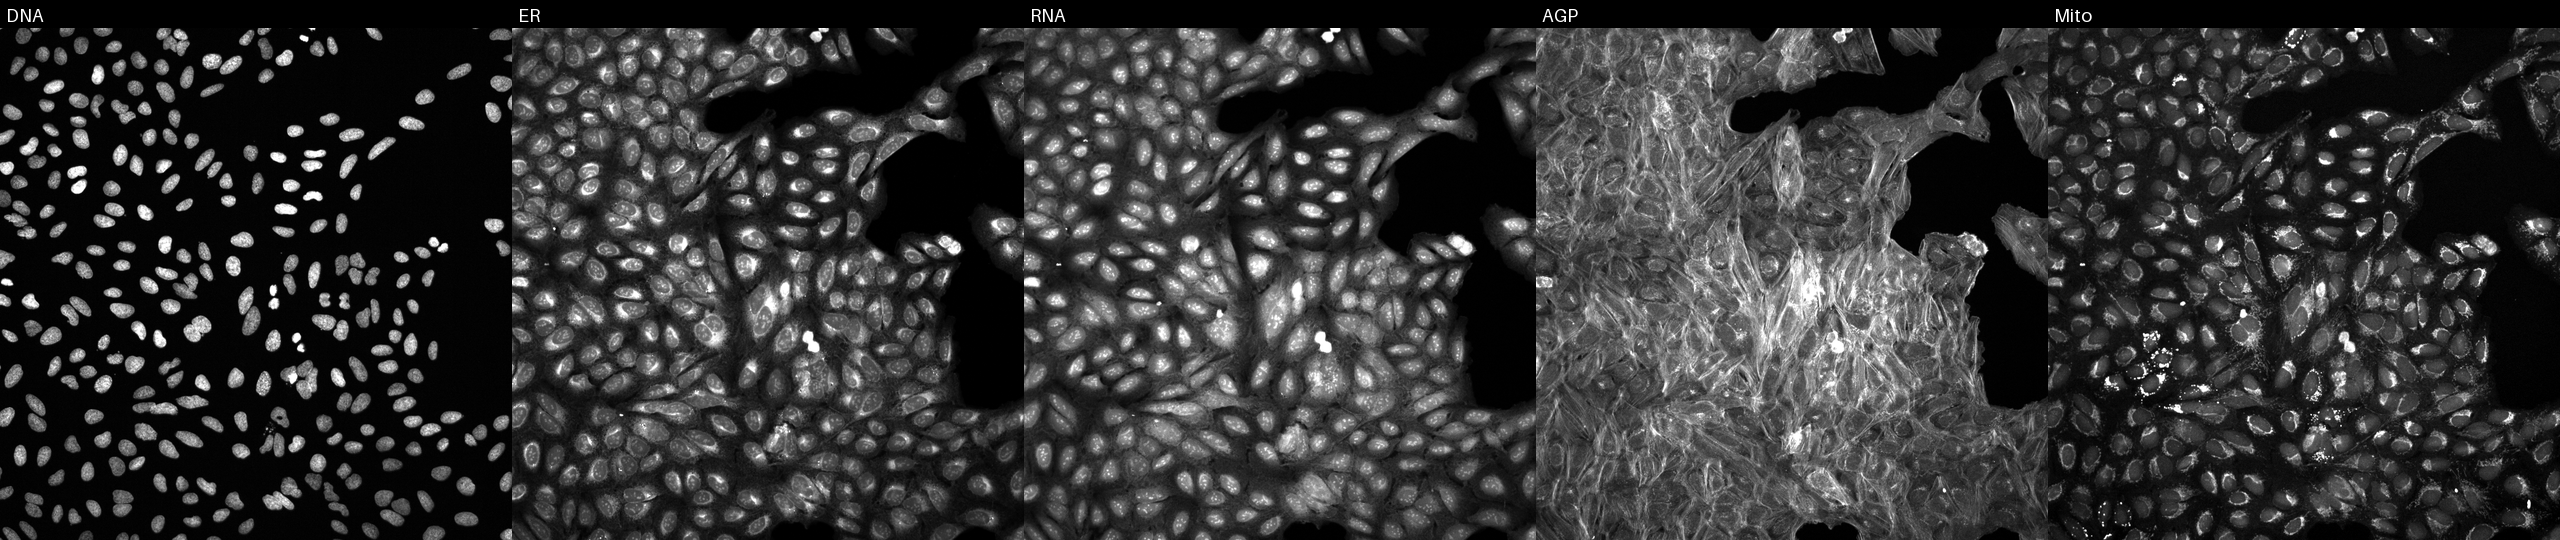
JUMP Cell Painting — COMPOUND plate. U2OS cells perturbed with a small-molecule compound (JUMP id JCP2022_078126). From left to right: Hoechst 33342, concanavalin A, SYTO 14, phalloidin and WGA, MitoTracker. Source 6, plate 110000293083, well K14.